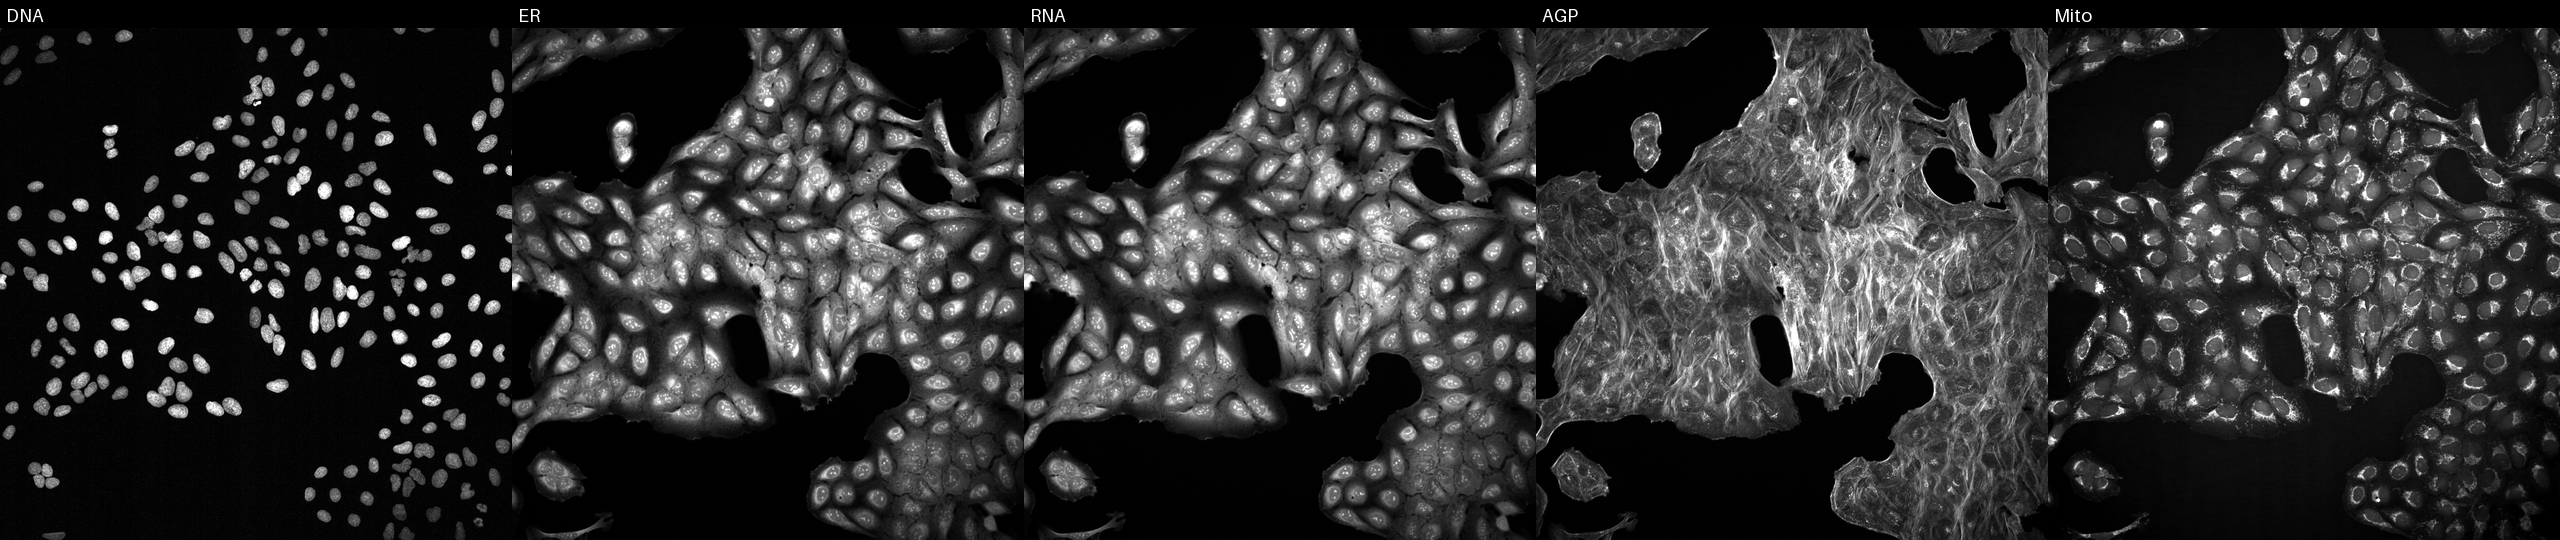
JUMP Cell Painting — COMPOUND plate. U2OS cells with an unidentified perturbation (not annotated in JUMP metadata). Channels (left→right): DNA (nuclei); ER (endoplasmic reticulum); RNA (nucleoli and cytoplasmic RNA); AGP (actin cytoskeleton, Golgi, and plasma membrane); Mito (mitochondria).